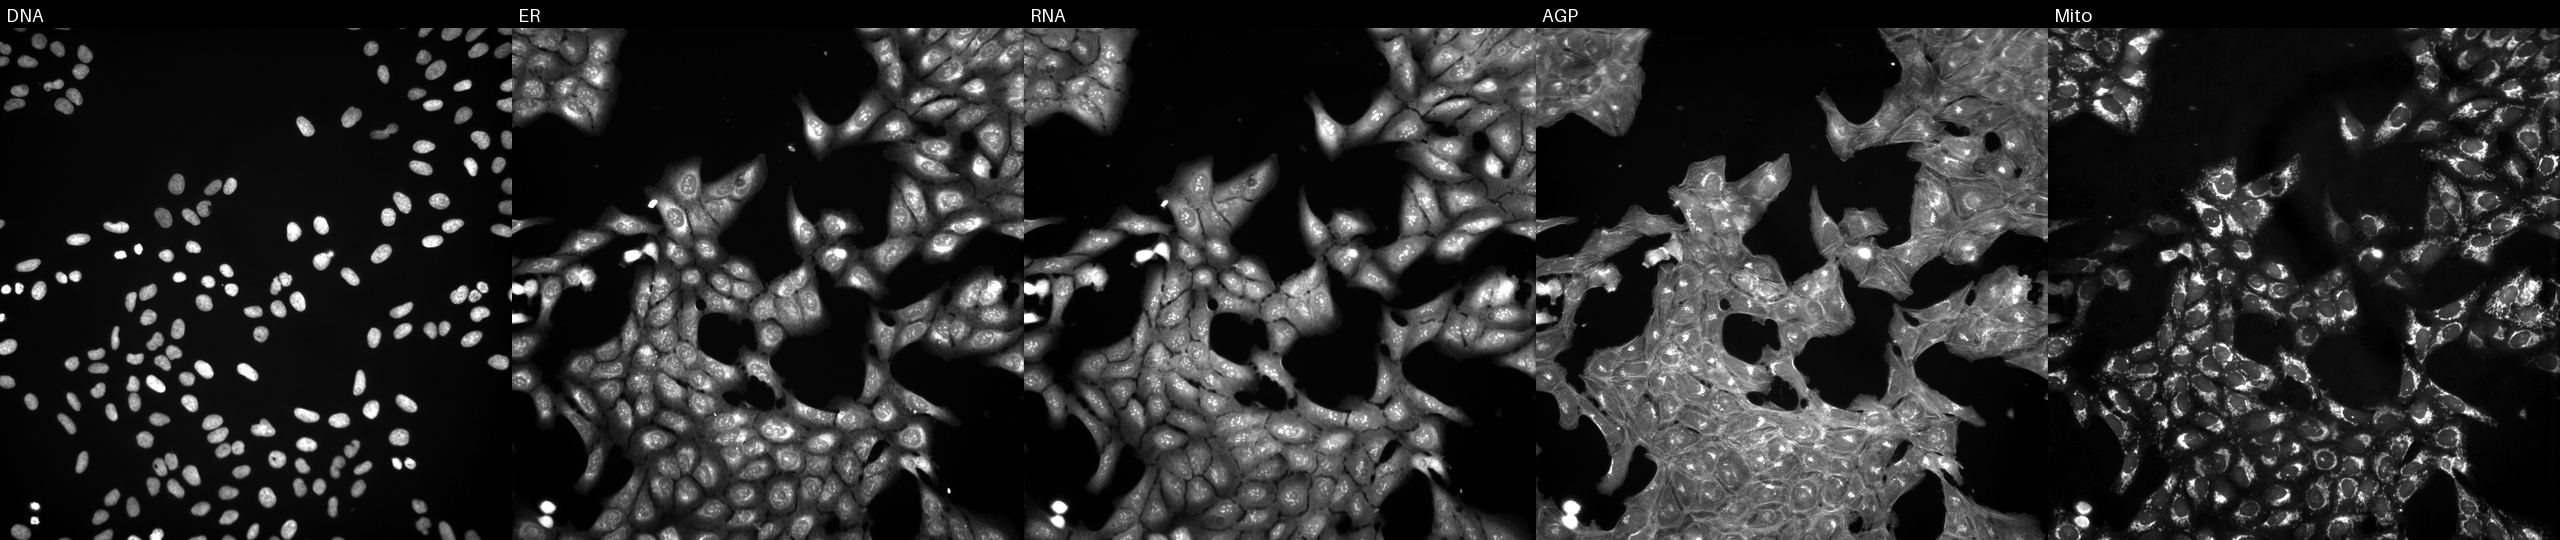
High-content fluorescence microscopy (Cell Painting). Cell line: U2OS. Perturbation: treated with DMSO vehicle only (negative control). The five panels, left to right, show Hoechst 33342, concanavalin A, SYTO 14, phalloidin and WGA, MitoTracker. Source 3, plate JCPQC053, well C17.